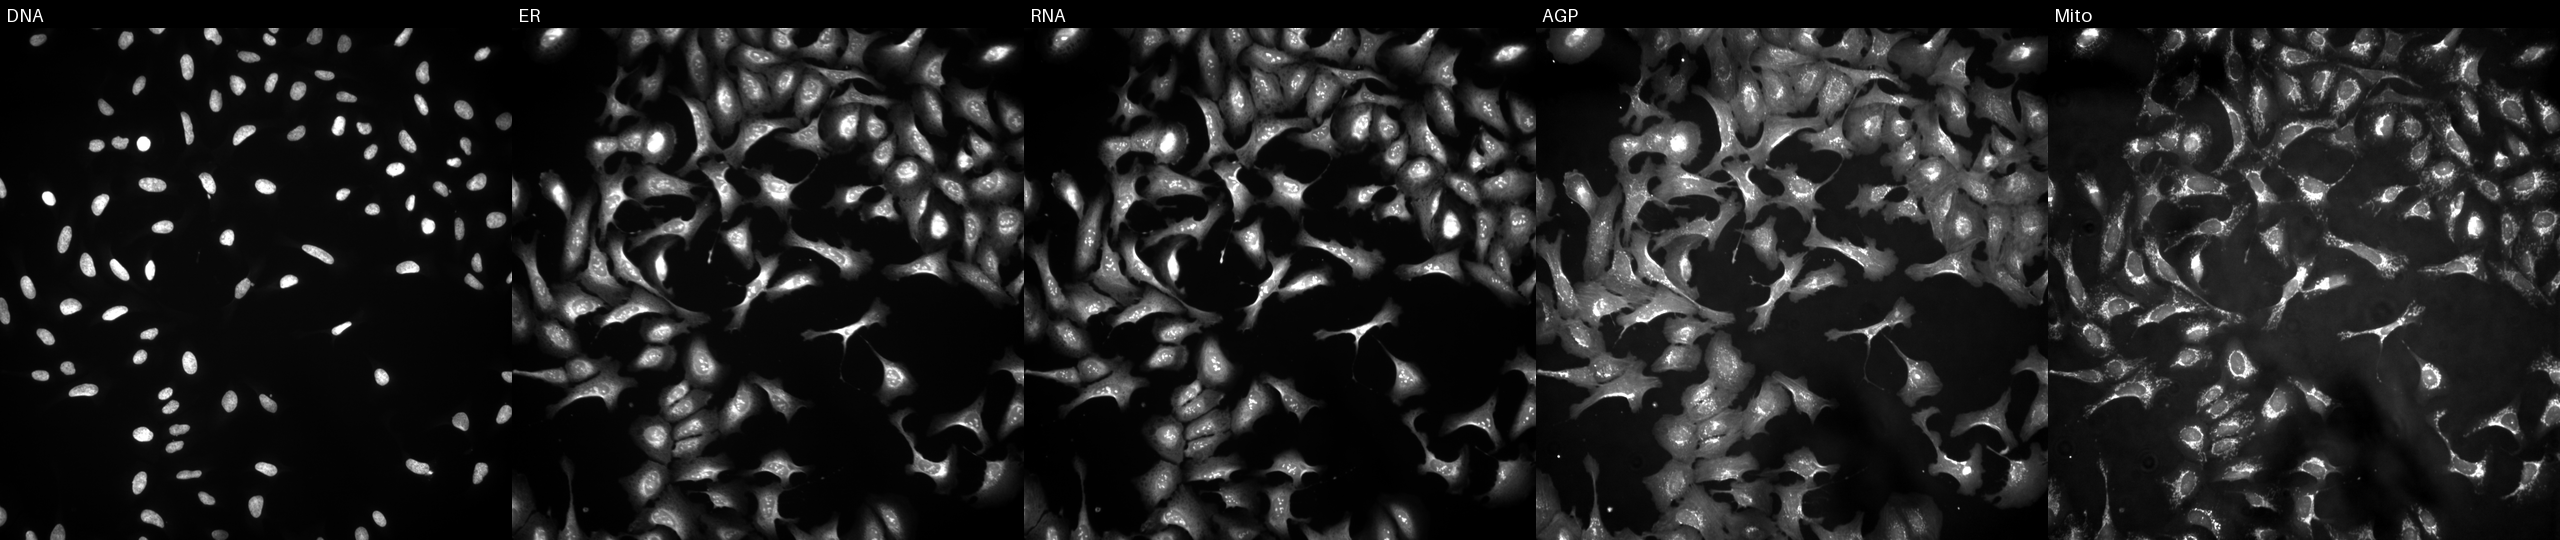
JUMP Cell Painting — ORF plate. U2OS cells transduced with an ORF construct for RET (JUMP id JCP2022_906419). Channels (left→right): DNA, ER, RNA, AGP, and Mito.